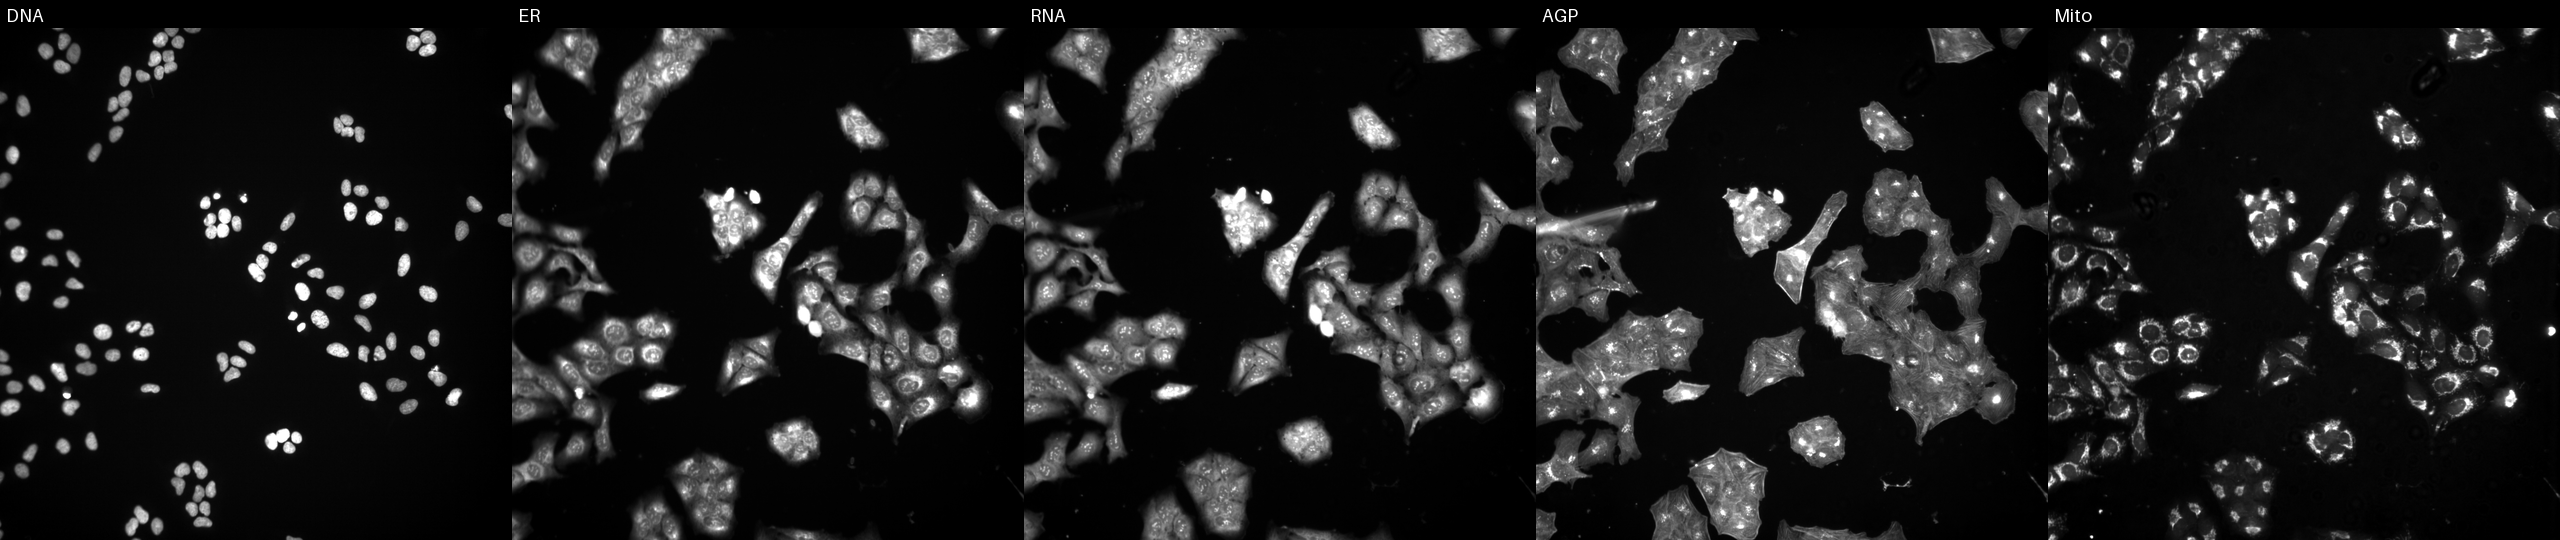
JUMP Cell Painting — COMPOUND plate. U2OS cells treated with NVS-PAK1-1 (positive-control compound). The five panels, left to right, show DNA, ER, RNA, AGP, and Mito.